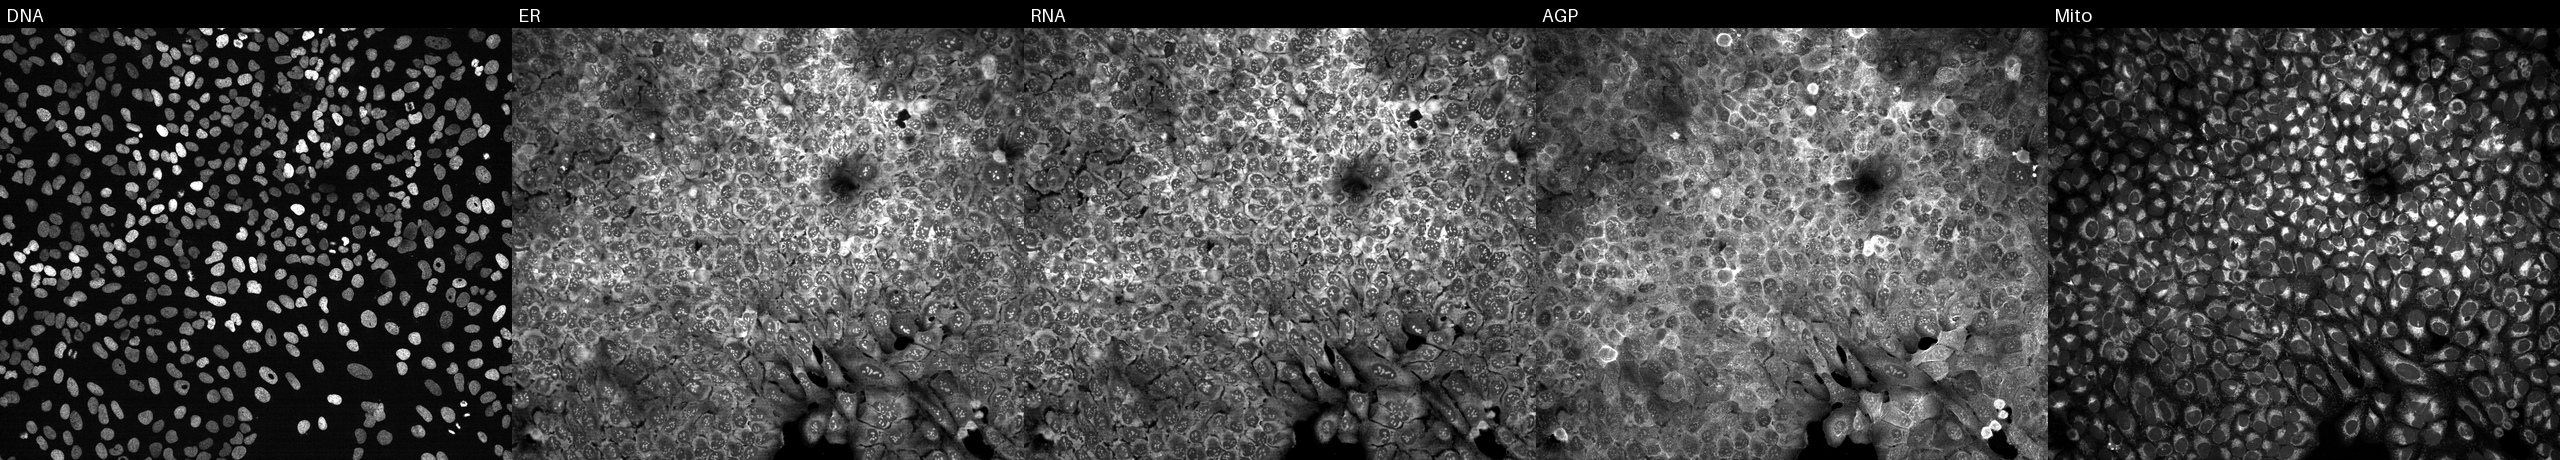
Five-channel Cell Painting image of U2OS cells with ACOT8 knocked out by CRISPR. Channels (left→right): DNA (nuclei); ER (endoplasmic reticulum); RNA (nucleoli and cytoplasmic RNA); AGP (actin cytoskeleton, Golgi, and plasma membrane); Mito (mitochondria).